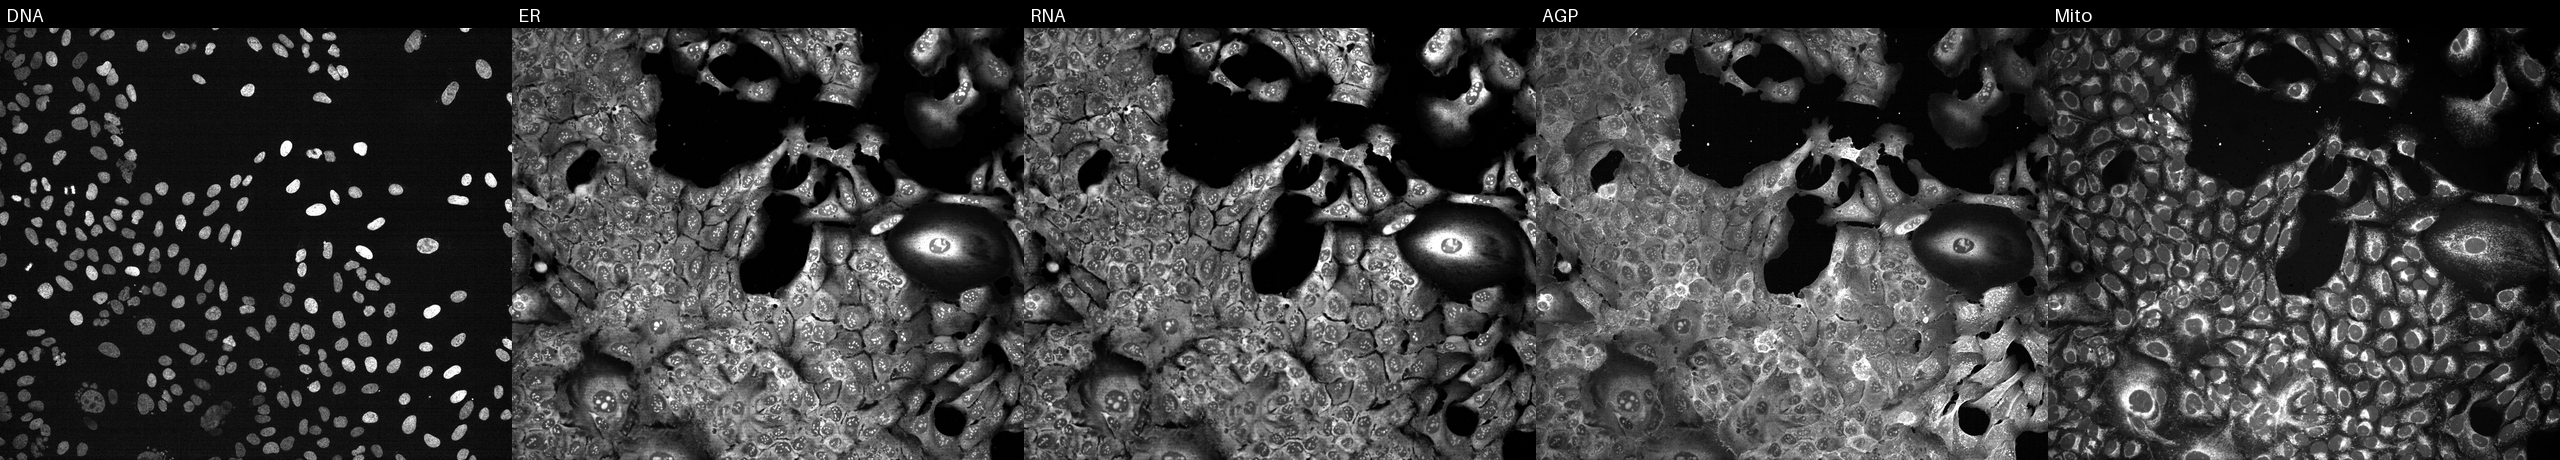
From left to right: DNA, ER, RNA, AGP, and Mito. U2OS osteosarcoma cells CRISPR-edited to disrupt FKBP6. Cell Painting assay, JUMP-CP dataset.